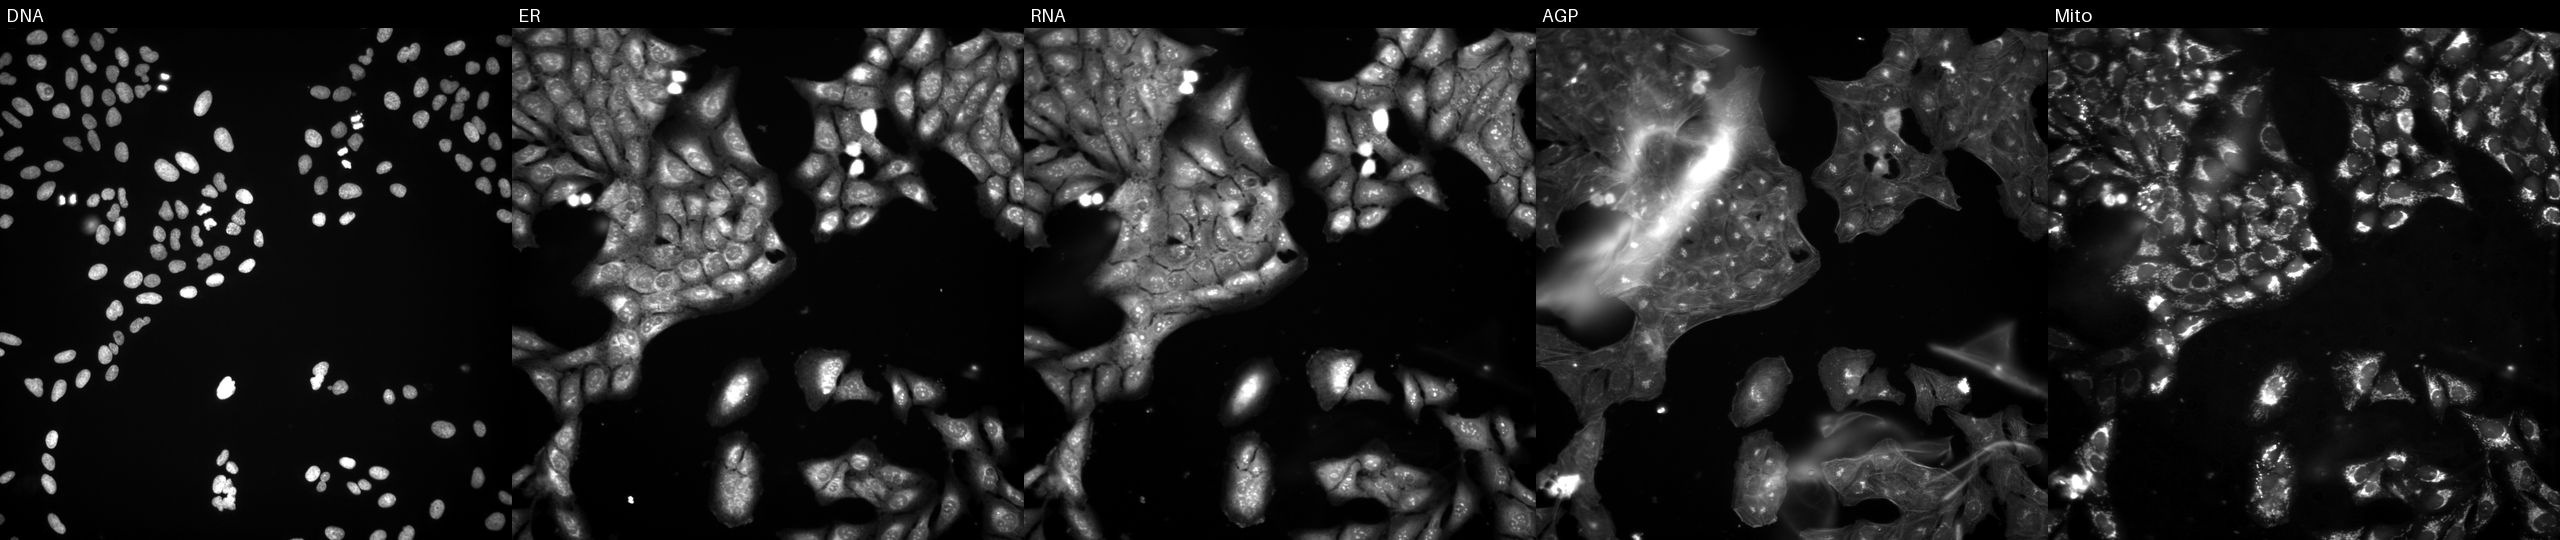
This image strip shows the five Cell Painting channels for a single field of U2OS cells perturbed with a small-molecule compound (InChIKey ISLIBZLFPUGQMW-UHFFFAOYSA-N) [SMILES: CCC(C)NC(=O)c1cnc2n(c1=O)CCS2]. Panels show, left to right, DNA (nuclei); ER (endoplasmic reticulum); RNA (nucleoli and cytoplasmic RNA); AGP (actin cytoskeleton, Golgi, and plasma membrane); Mito (mitochondria).